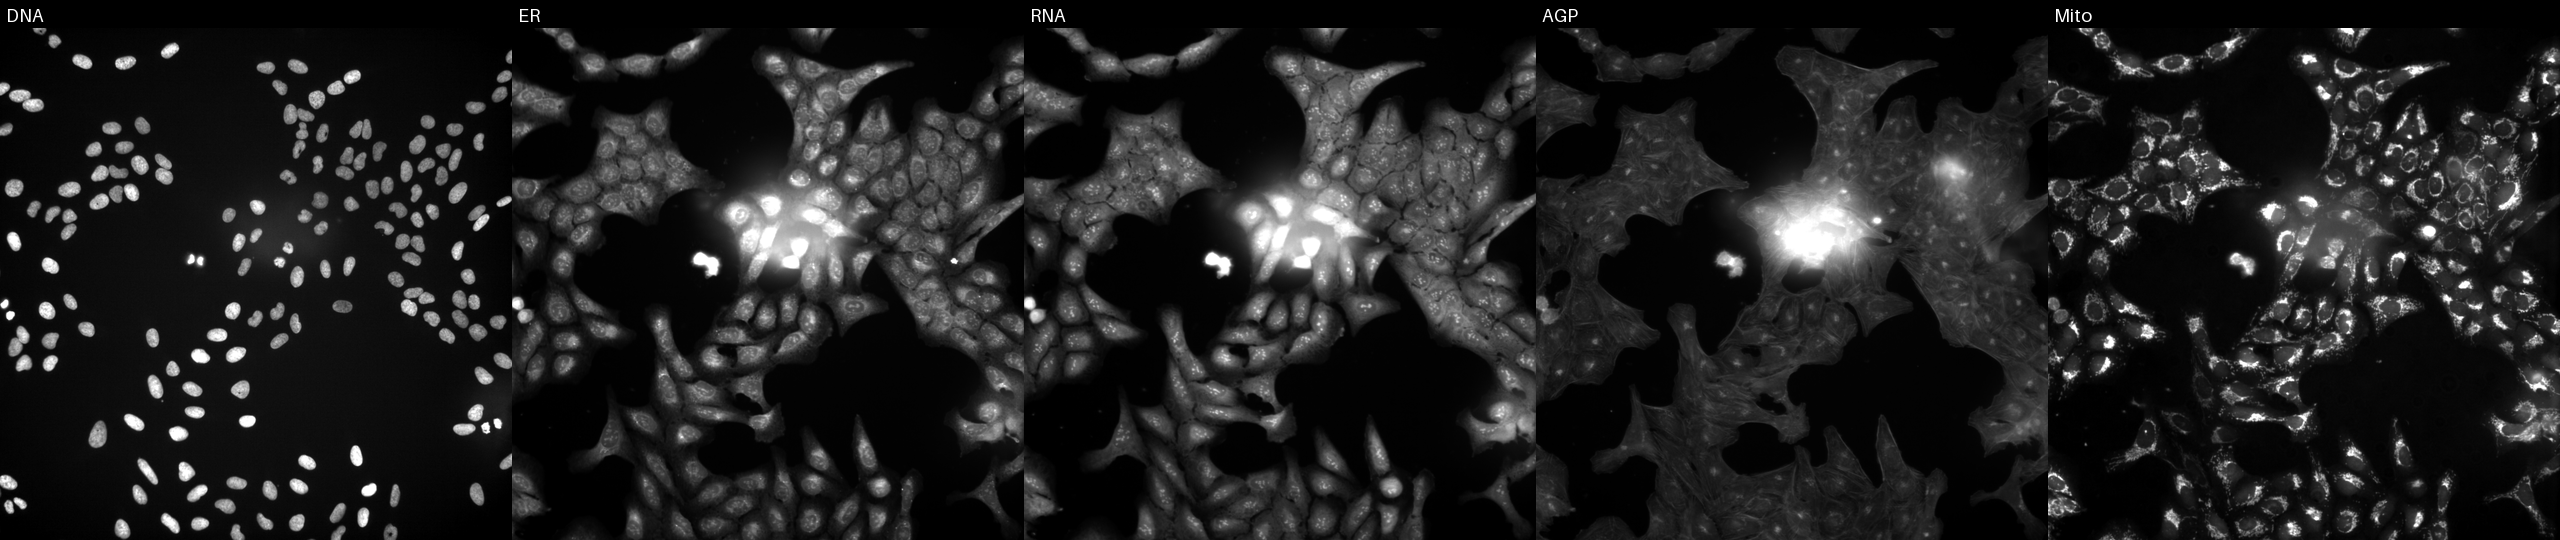
Five-channel Cell Painting image of U2OS cells exposed to a small-molecule compound (InChIKey LXANPKRCLVQAOG-UHFFFAOYSA-N) (JUMP id JCP2022_052259). Panels show, left to right, Hoechst 33342, concanavalin A, SYTO 14, phalloidin and WGA, MitoTracker. Source 3, plate JCPQC051, well N18.